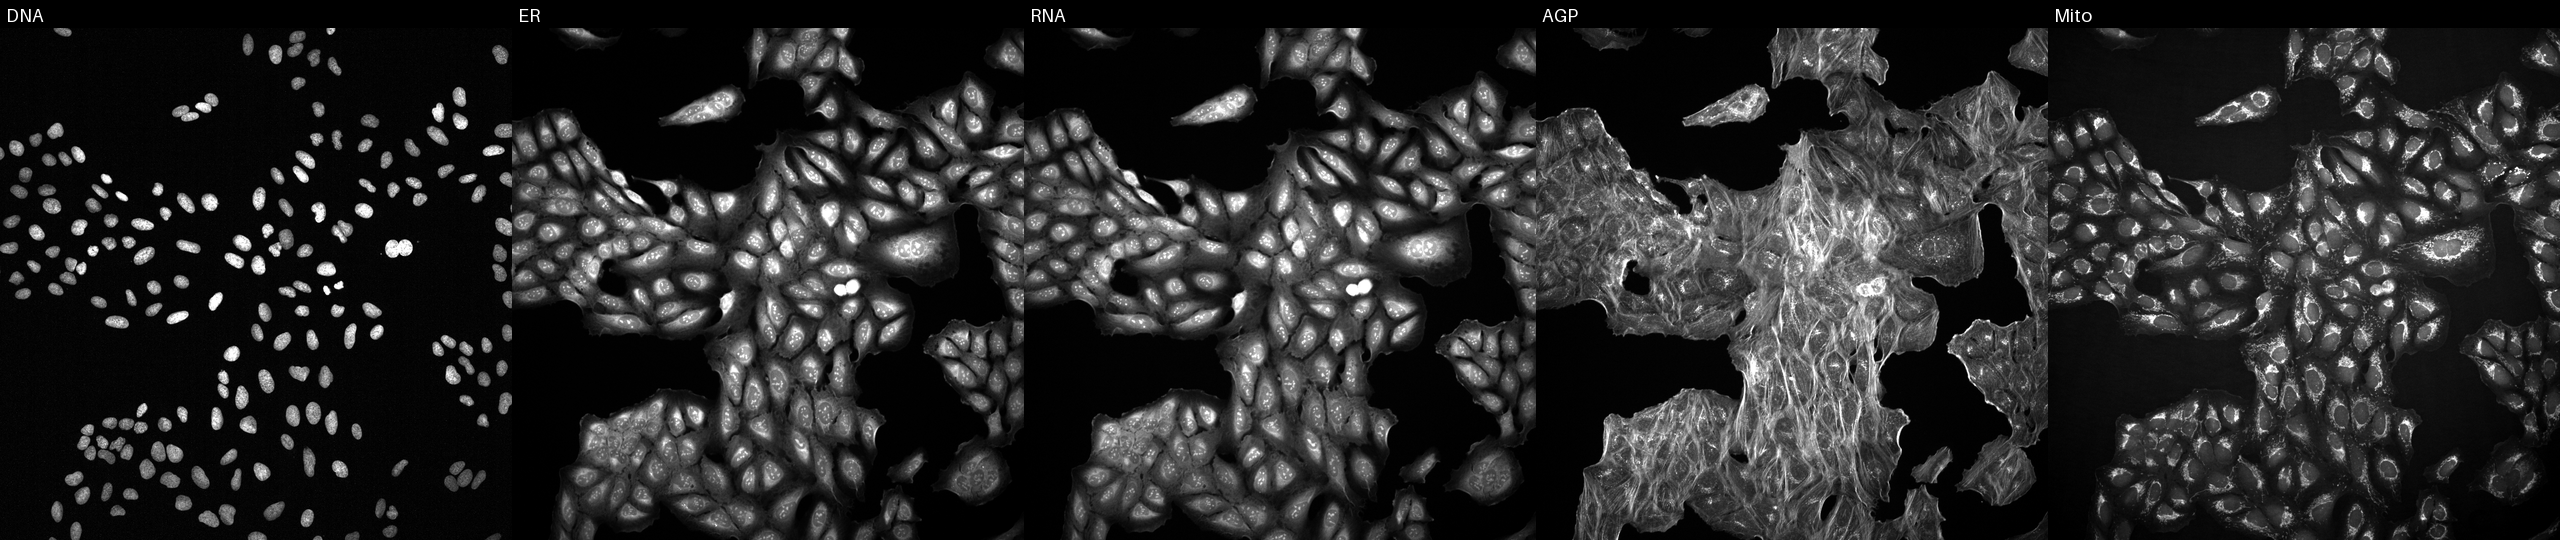
Five-channel Cell Painting image of U2OS cells with an unidentified perturbation (not annotated in JUMP metadata). From left to right: Hoechst 33342, concanavalin A, SYTO 14, phalloidin and WGA, MitoTracker.